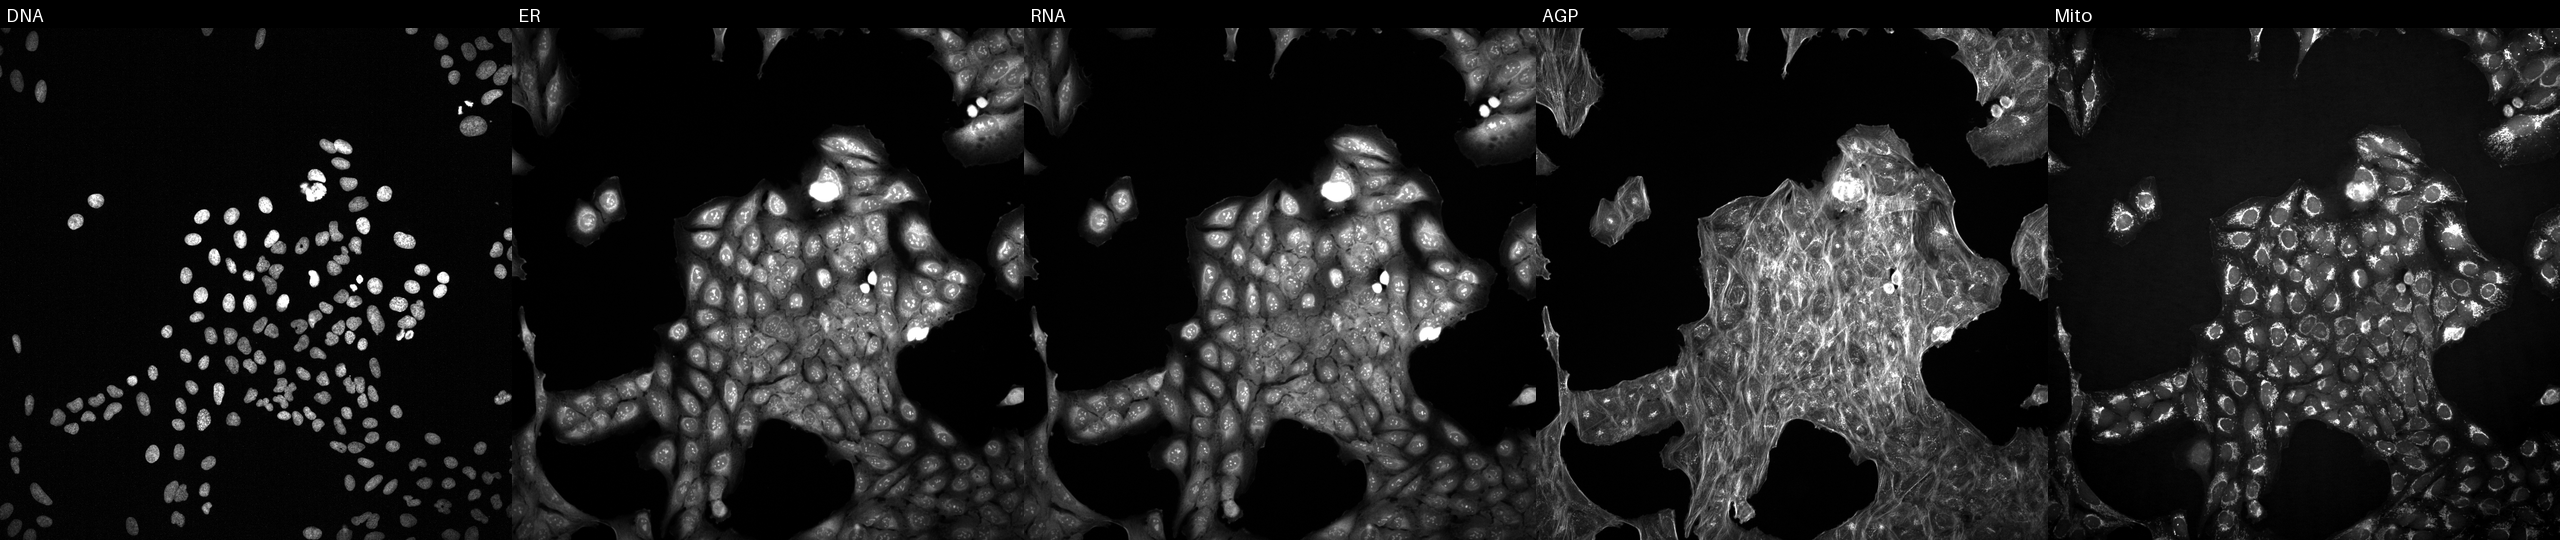
High-content fluorescence microscopy (Cell Painting). Cell line: U2OS. Perturbation: with an unidentified perturbation (not annotated in JUMP metadata). Channels (left→right): DNA, ER, RNA, AGP, and Mito.